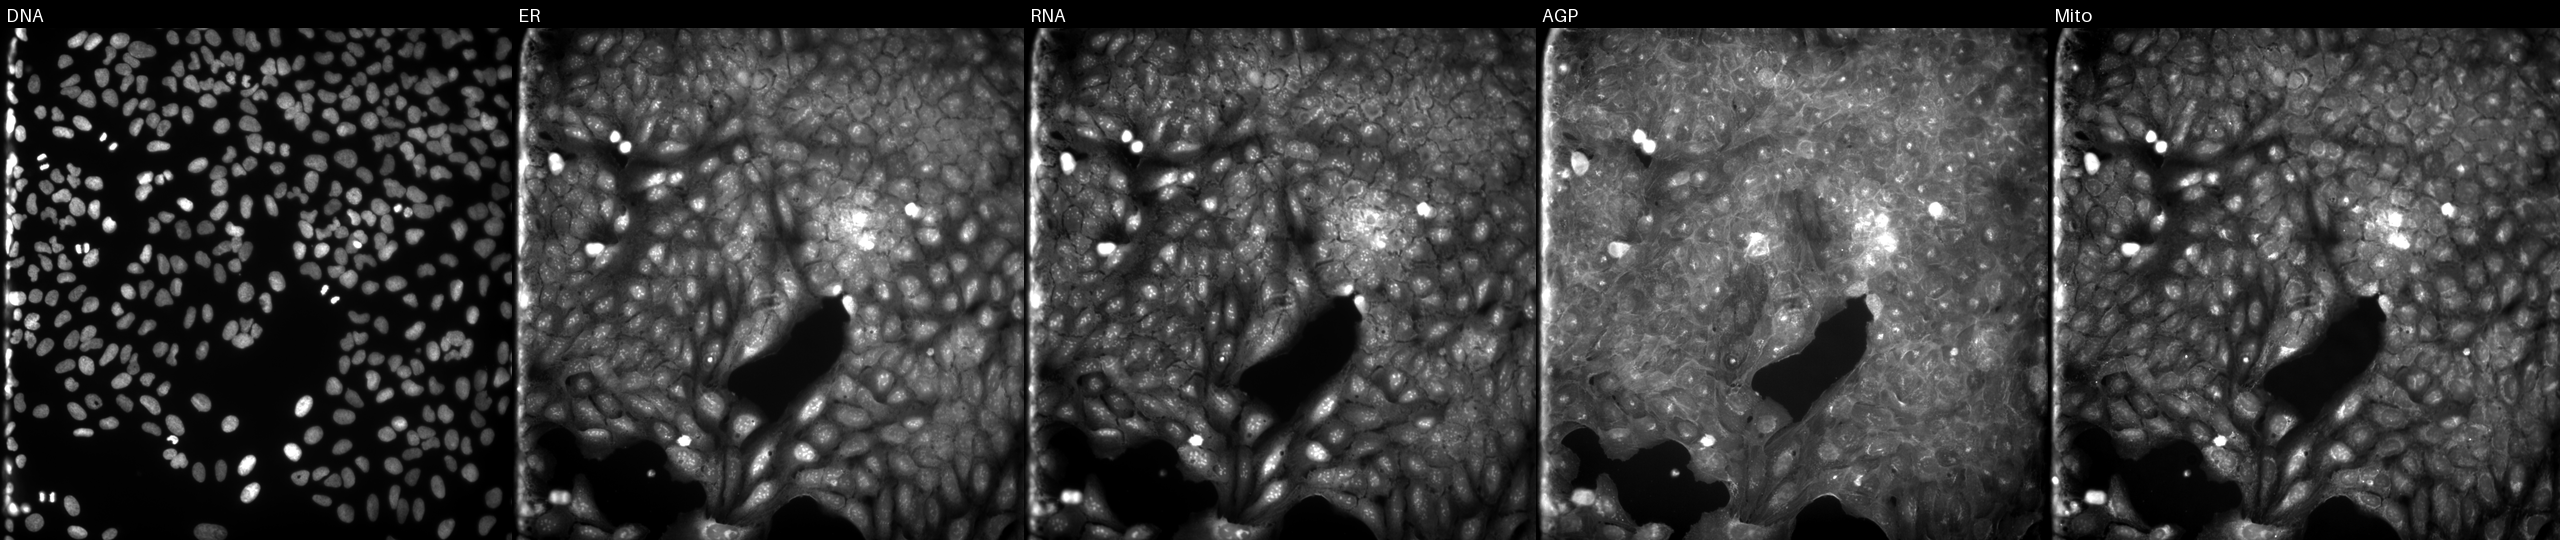
Five-channel Cell Painting image of U2OS cells treated with a small-molecule compound (InChIKey NZSVQKHLRHRKKI-UHFFFAOYSA-N) [SMILES: O=C(NN=C1CCN(Cc2ccccc2)CC1)c1ccccc1O]. From left to right: DNA, ER, RNA, AGP, and Mito.